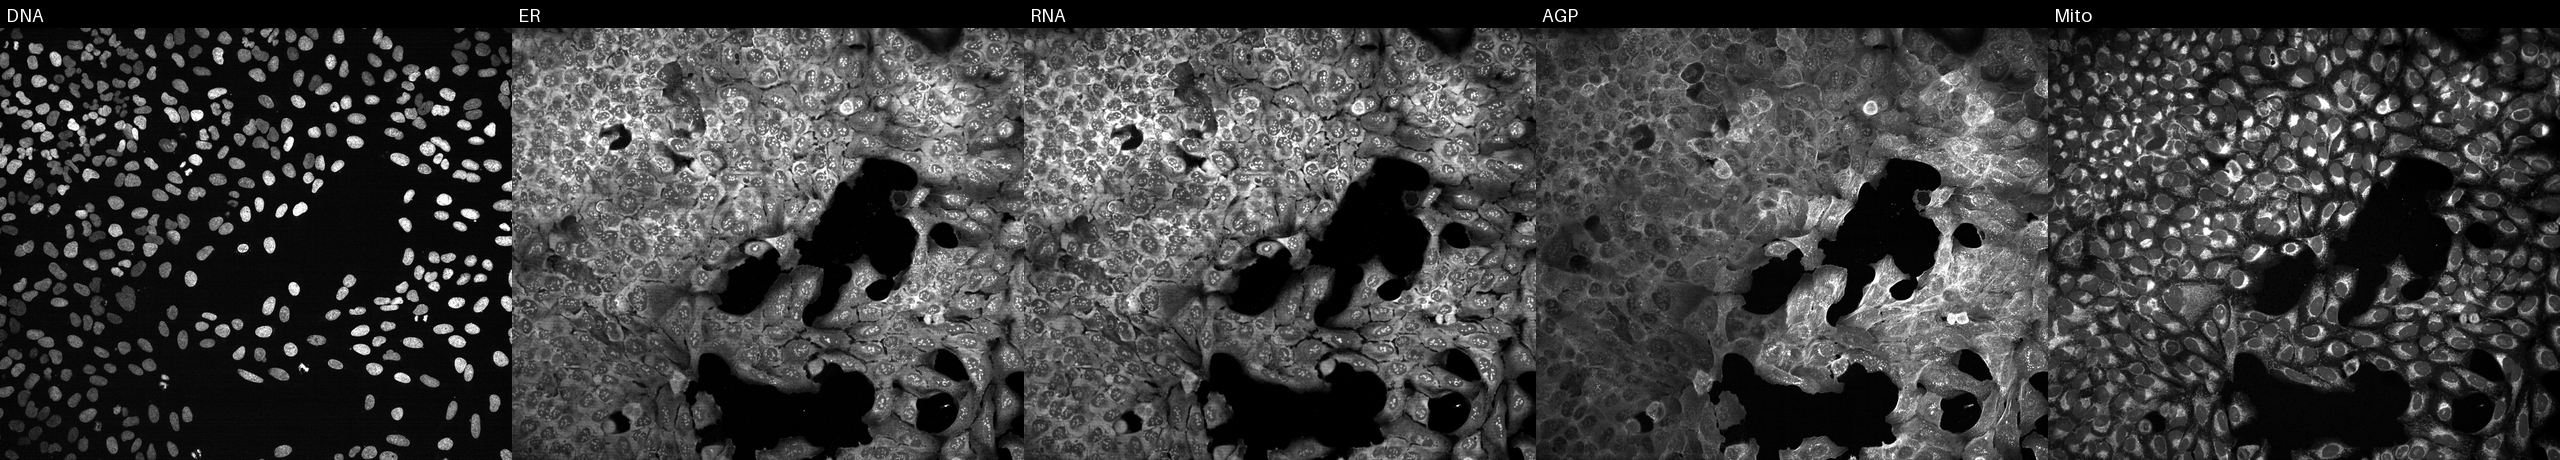
Five-channel Cell Painting image of U2OS cells CRISPR-edited to disrupt NDRG4 (JUMP id JCP2022_804467). Channels (left→right): DNA (nuclei); ER (endoplasmic reticulum); RNA (nucleoli and cytoplasmic RNA); AGP (actin cytoskeleton, Golgi, and plasma membrane); Mito (mitochondria).